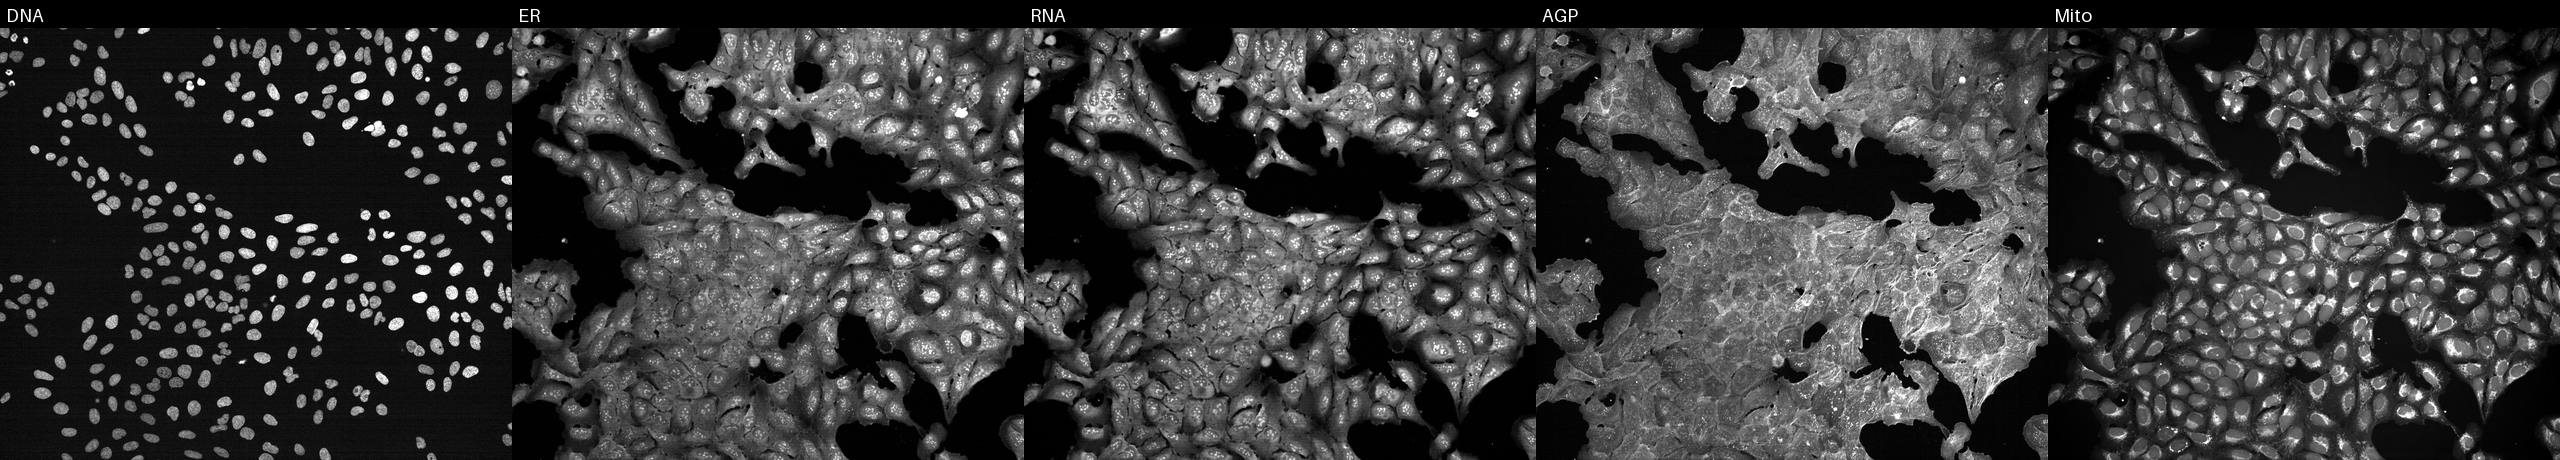
High-content fluorescence microscopy (Cell Painting). Cell line: U2OS. Perturbation: perturbed with a small-molecule compound (InChIKey BNFRJXLZYUTIII-UHFFFAOYSA-N) (JUMP id JCP2022_007419). Panels show, left to right, DNA, ER, RNA, AGP, and Mito. Source 7, plate CP3-SC1-25, well F03.